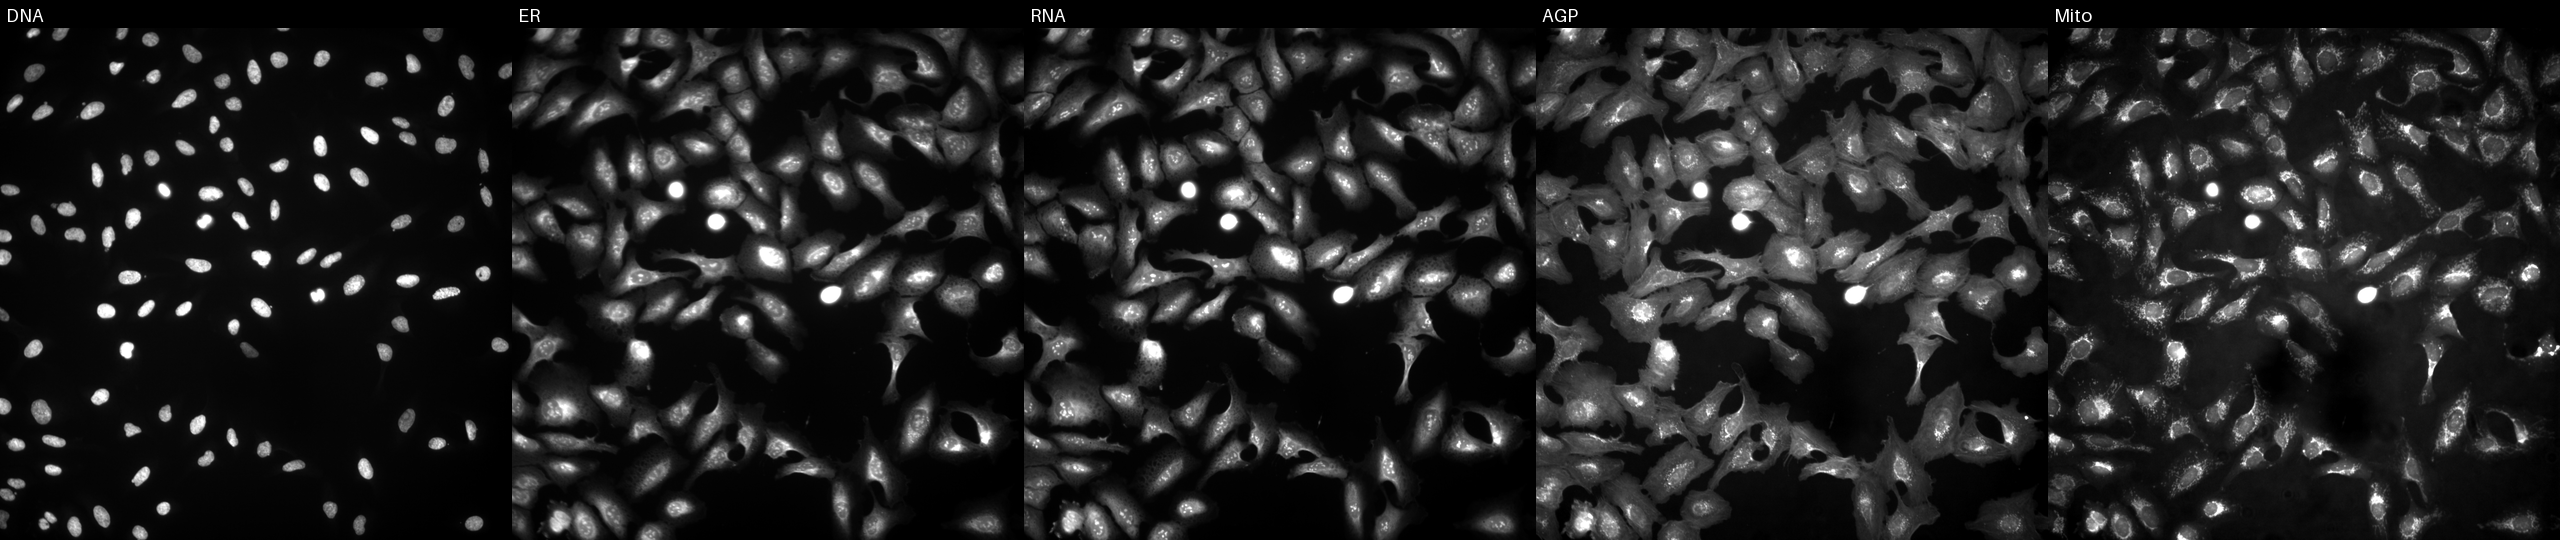
The five panels, left to right, show DNA (nuclei); ER (endoplasmic reticulum); RNA (nucleoli and cytoplasmic RNA); AGP (actin cytoskeleton, Golgi, and plasma membrane); Mito (mitochondria). U2OS osteosarcoma cells with AURKB overexpressed (ORF) (JUMP id JCP2022_901969). Cell Painting assay, JUMP-CP dataset.